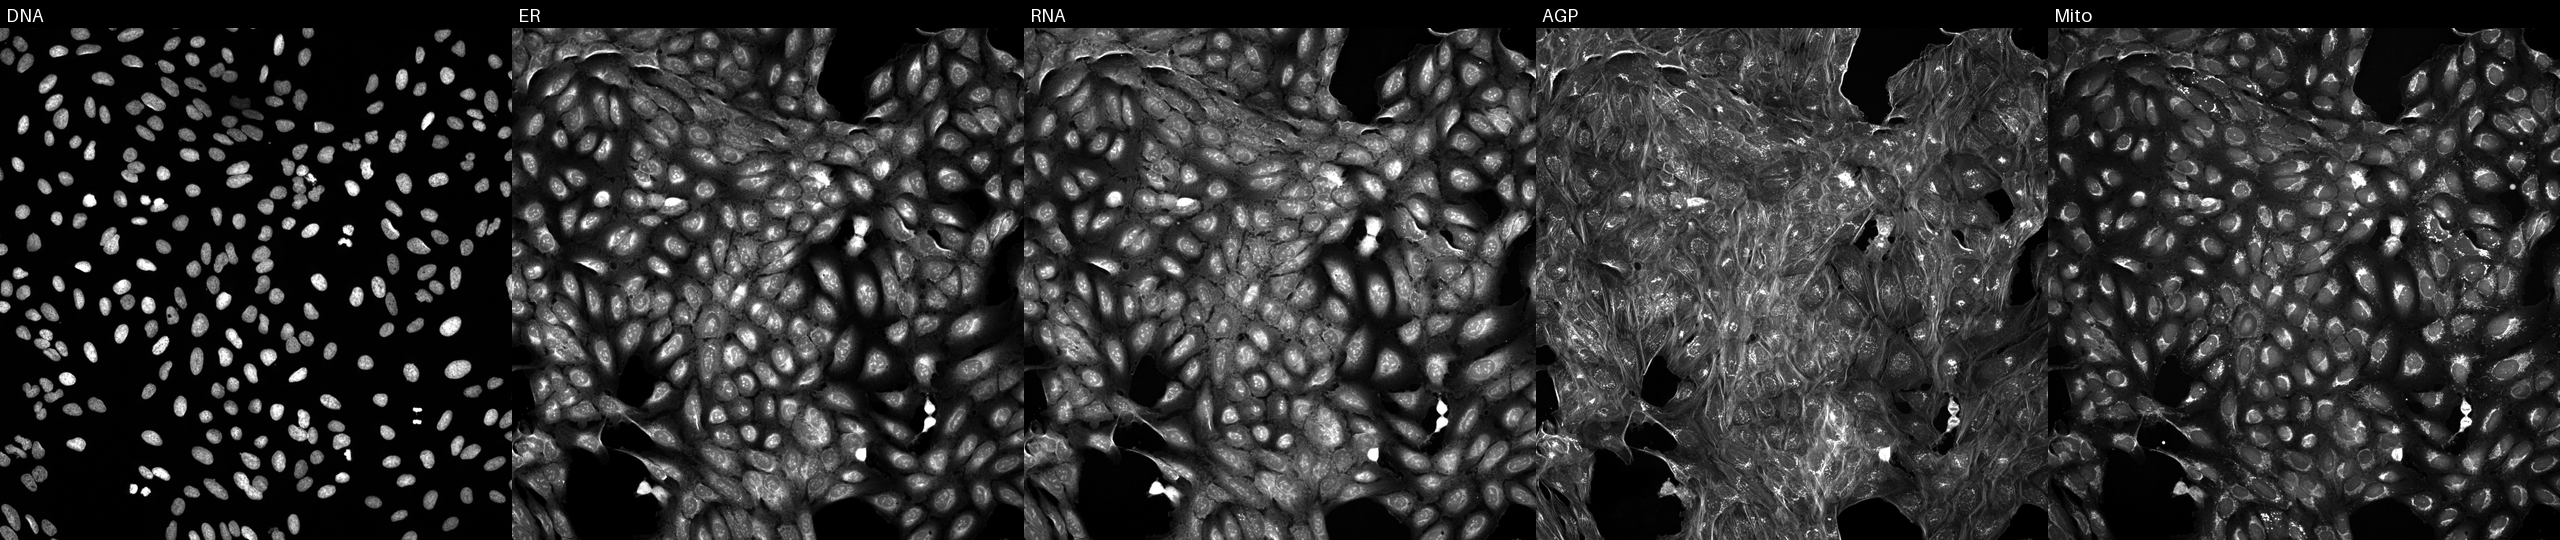
JUMP Cell Painting — TARGET2 plate. U2OS cells exposed to a small-molecule compound (InChIKey SBDNJUWAMKYJOX-UHFFFAOYSA-N) (JUMP id JCP2022_082046). From left to right: DNA, ER, RNA, AGP, and Mito.